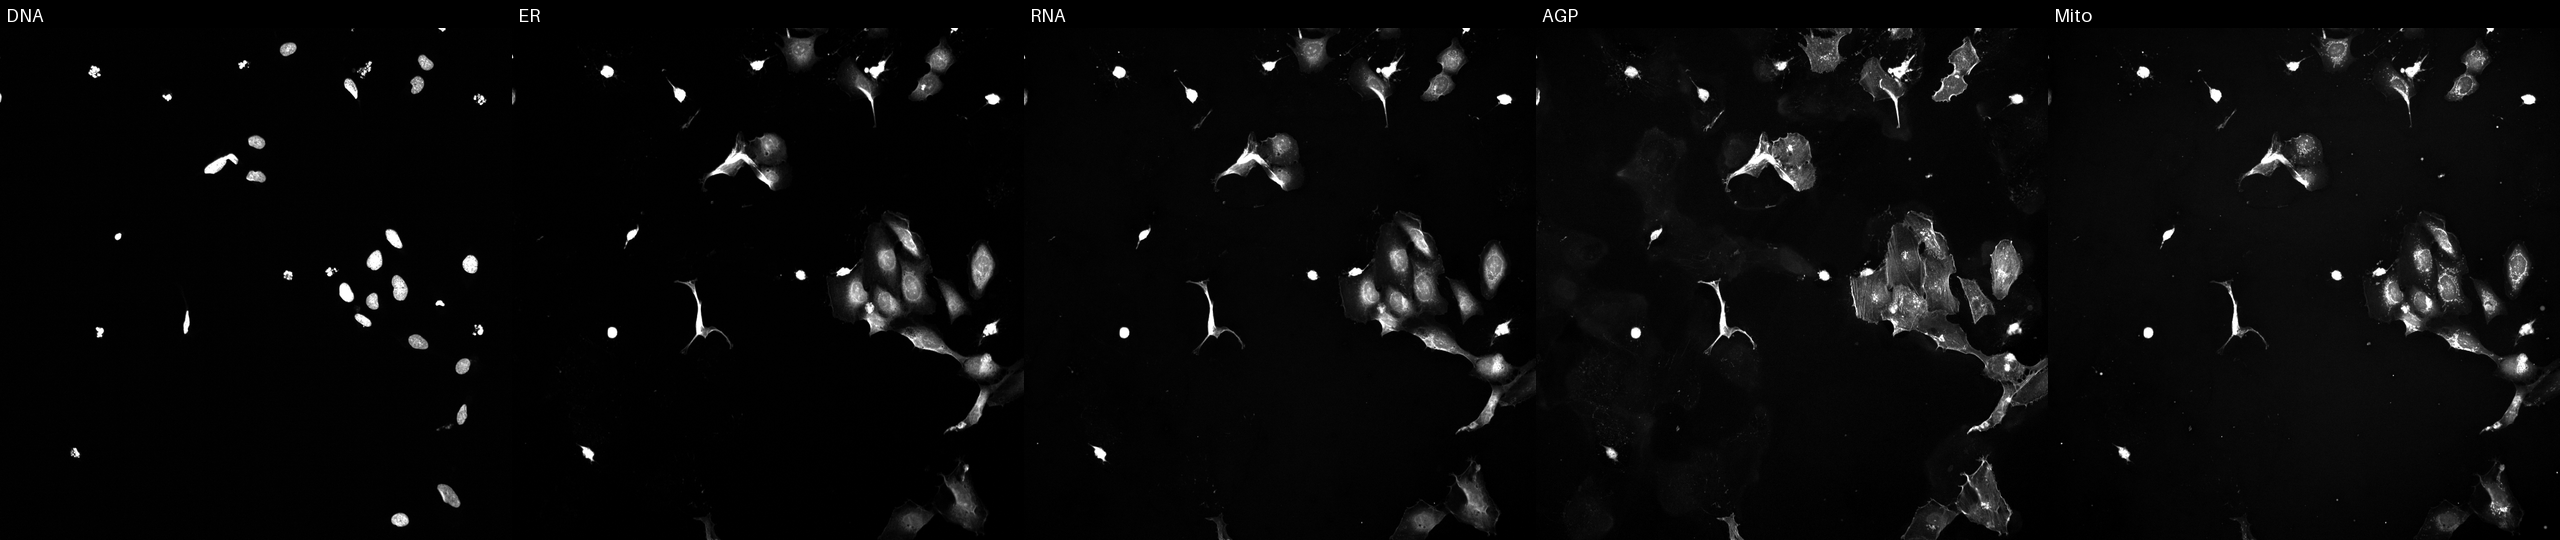
This image strip shows the five Cell Painting channels for a single field of U2OS cells perturbed with a small-molecule compound (InChIKey AYCPARAPKDAOEN-UHFFFAOYSA-N). From left to right: DNA (nuclei); ER (endoplasmic reticulum); RNA (nucleoli and cytoplasmic RNA); AGP (actin cytoskeleton, Golgi, and plasma membrane); Mito (mitochondria). Source 5, plate ACPJUM051, well M11.